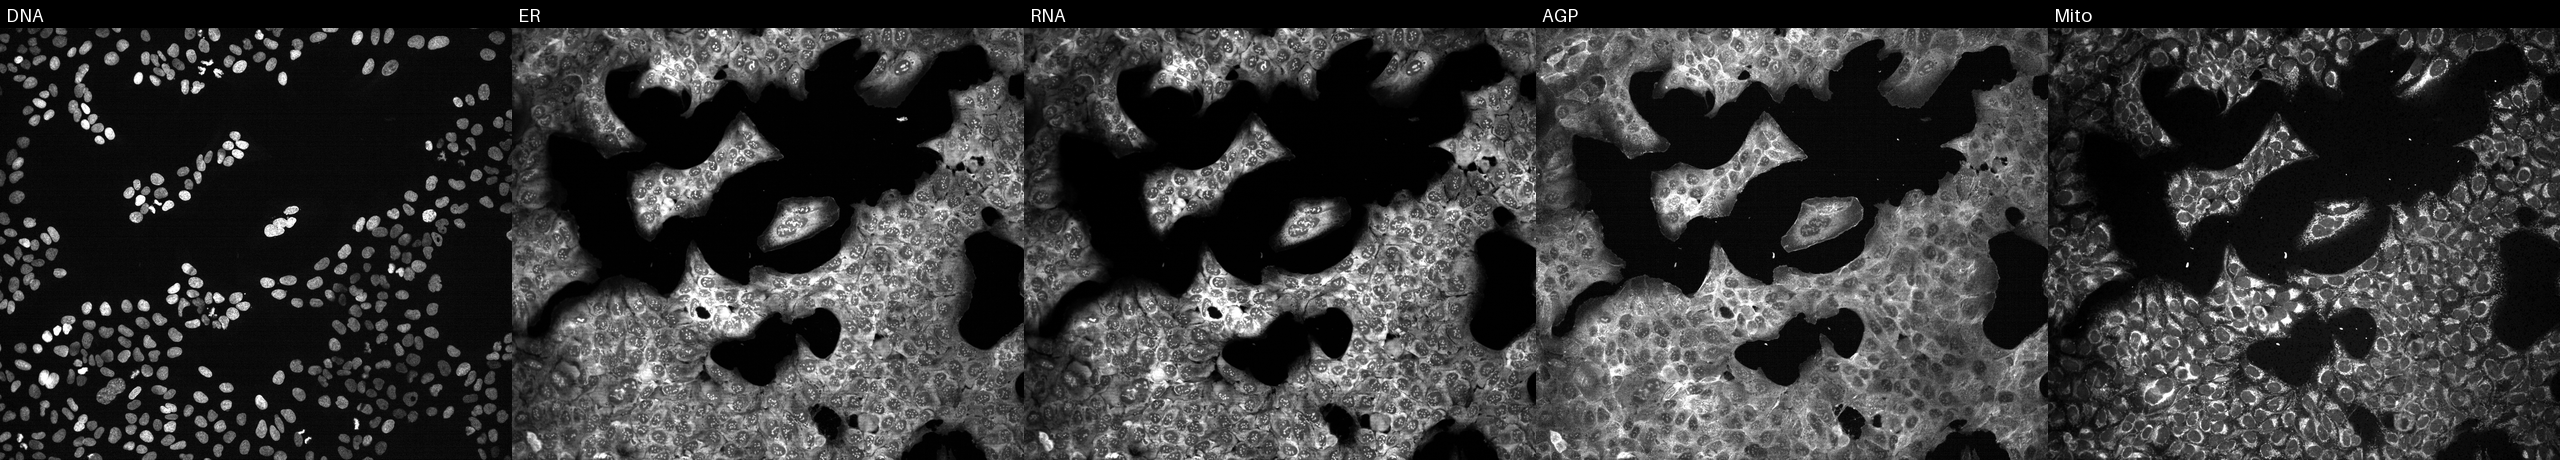
This image strip shows the five Cell Painting channels for a single field of U2OS cells treated with LY2109761 (positive-control compound) (JUMP id JCP2022_035095). From left to right: DNA (nuclei); ER (endoplasmic reticulum); RNA (nucleoli and cytoplasmic RNA); AGP (actin cytoskeleton, Golgi, and plasma membrane); Mito (mitochondria). Source 13, plate CP-CC9-R3-01, well I24.